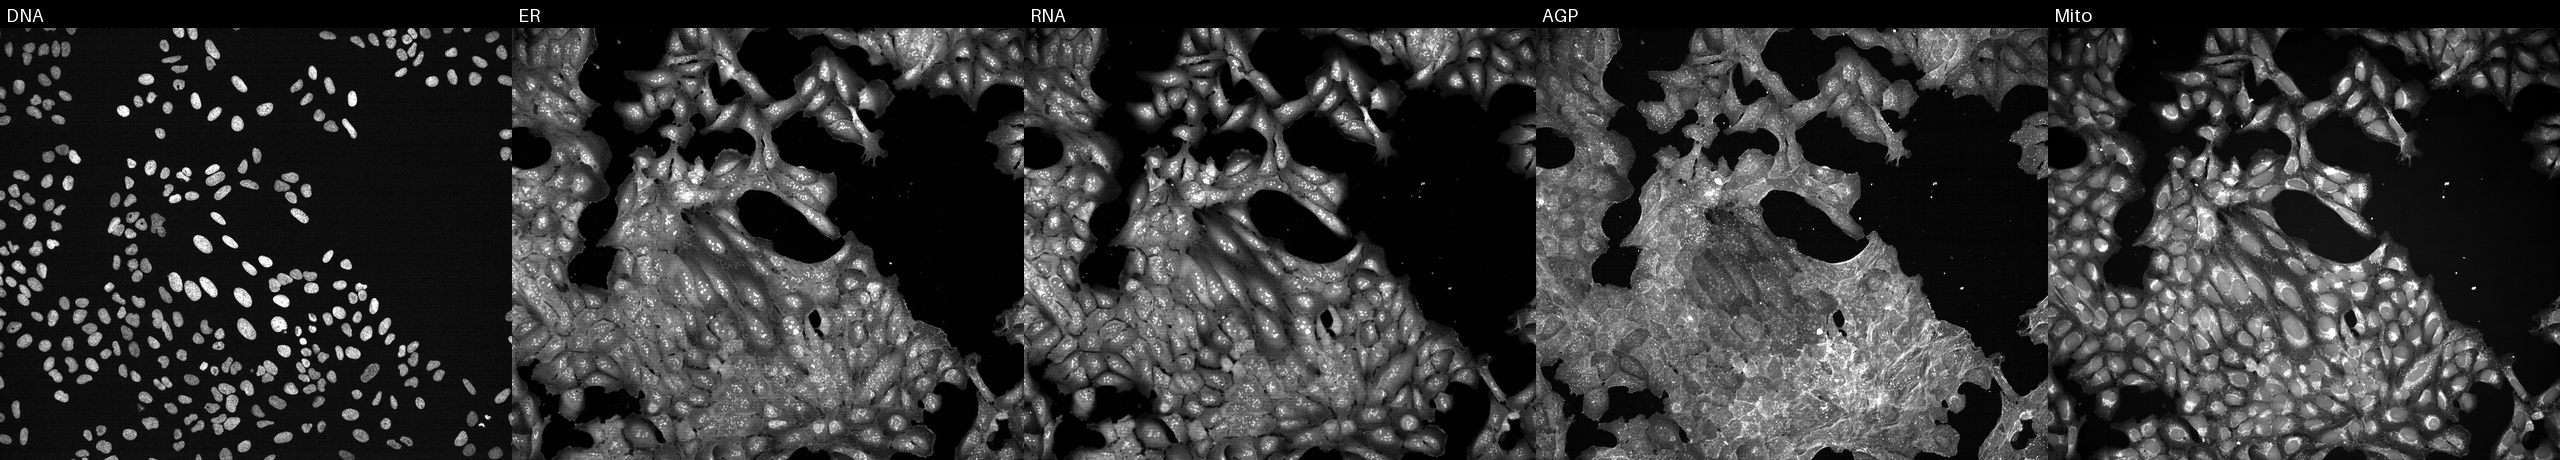
JUMP Cell Painting — TARGET2 plate. U2OS cells perturbed with a small-molecule compound (InChIKey PDMUGYOXRHVNMO-UHFFFAOYSA-N) [SMILES: OCCn1cc(-c2cnc3nnn(Cc4ccc5ncccc5c4)c3n2)cn1] (JUMP id JCP2022_067886). The five panels, left to right, show Hoechst 33342, concanavalin A, SYTO 14, phalloidin and WGA, MitoTracker.